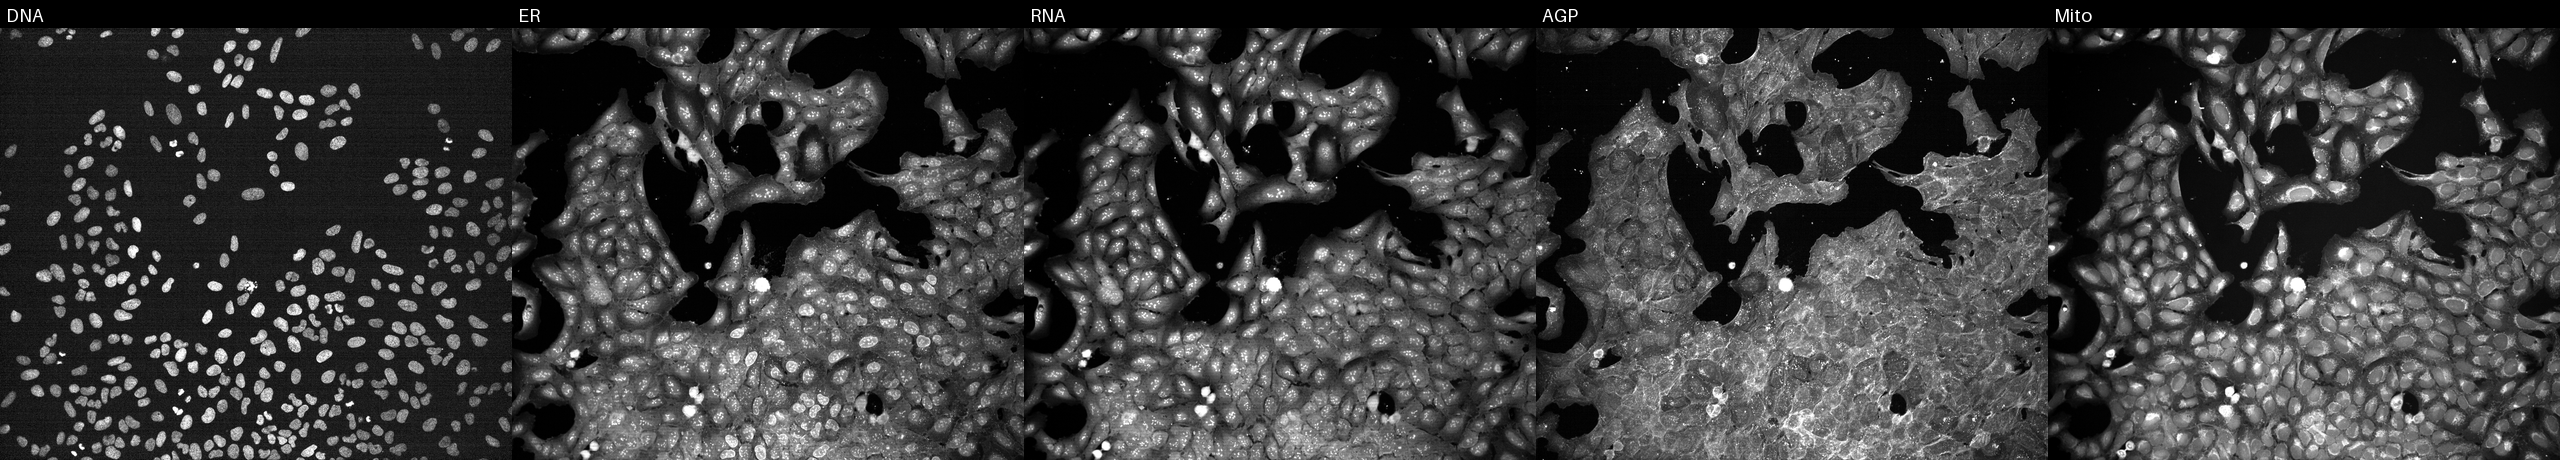
High-content fluorescence microscopy (Cell Painting). Cell line: U2OS. Perturbation: perturbed with a small-molecule compound (InChIKey JFUIMTGOQCQTPF-UHFFFAOYSA-N) [SMILES: O=C(NCCS(=O)(=O)c1ccc(C(F)(F)F)cn1)c1ccc(Cl)cc1]. Channels (left→right): DNA (nuclei); ER (endoplasmic reticulum); RNA (nucleoli and cytoplasmic RNA); AGP (actin cytoskeleton, Golgi, and plasma membrane); Mito (mitochondria).